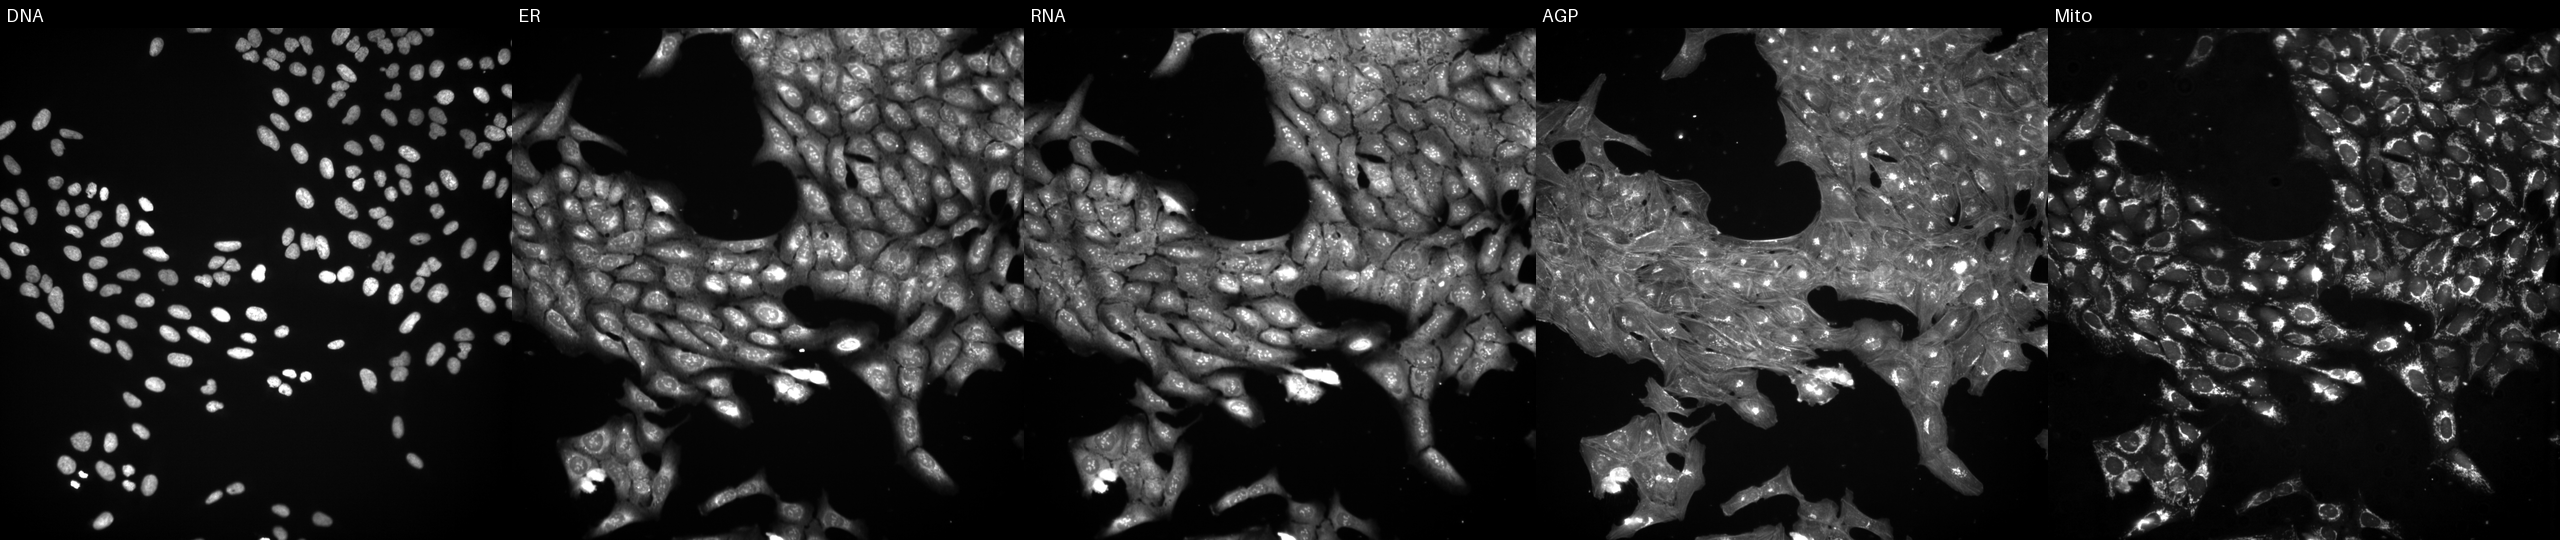
High-content fluorescence microscopy (Cell Painting). Cell line: U2OS. Perturbation: treated with a small-molecule compound (InChIKey BDHKICHWIZQXSL-UHFFFAOYSA-N). From left to right: DNA (nuclei); ER (endoplasmic reticulum); RNA (nucleoli and cytoplasmic RNA); AGP (actin cytoskeleton, Golgi, and plasma membrane); Mito (mitochondria). Source 3, plate BR5867a3, well F15.